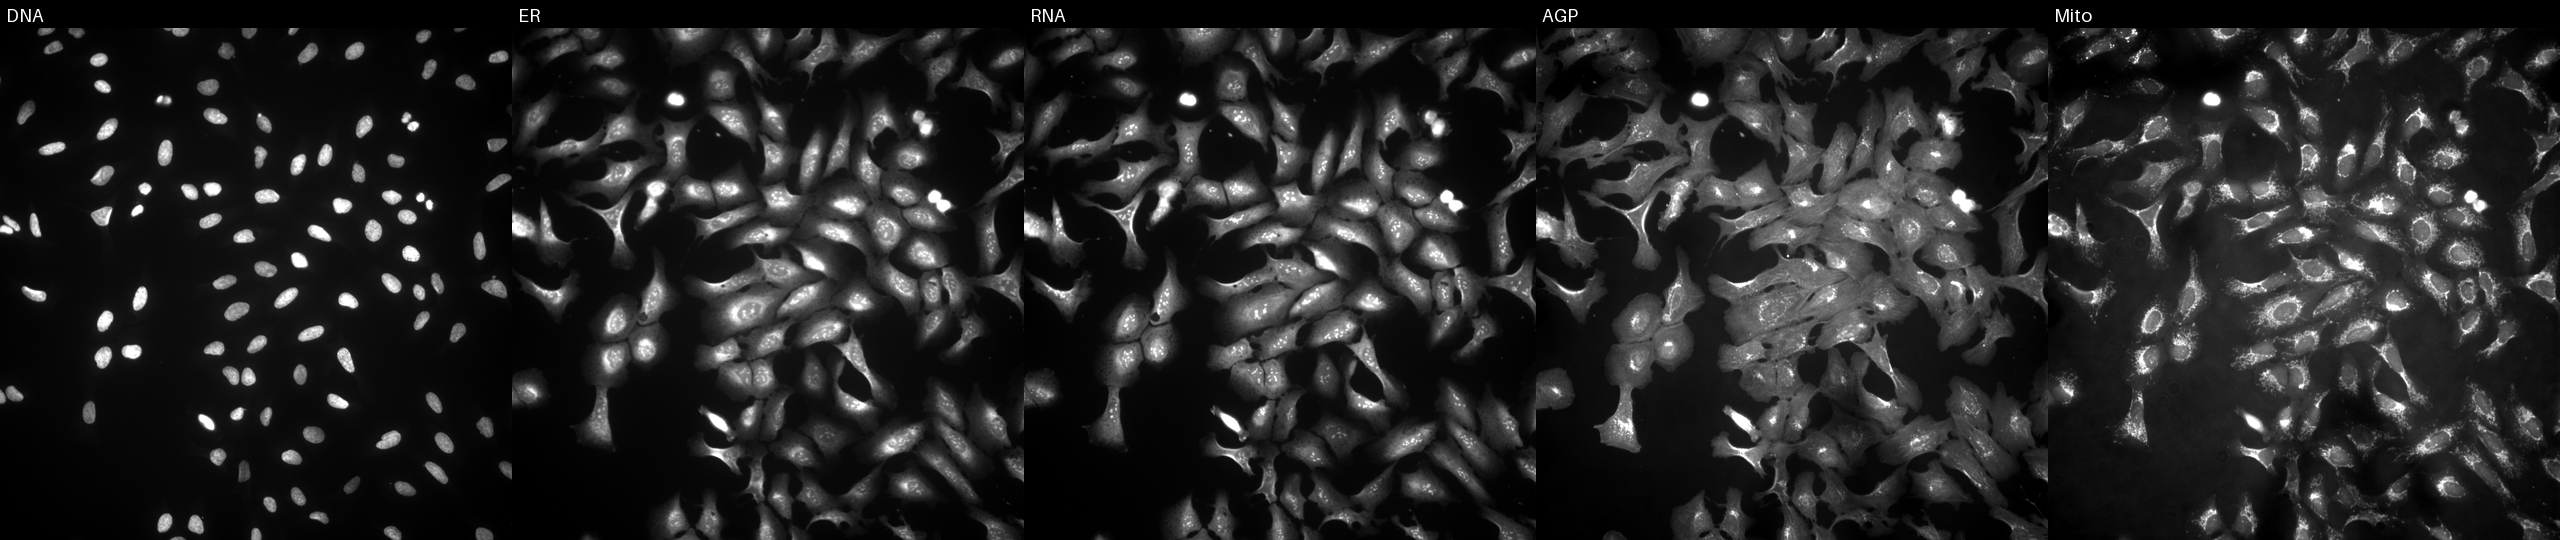
High-content fluorescence microscopy (Cell Painting). Cell line: U2OS. Perturbation: with GTPBP6 overexpressed (ORF). The five panels, left to right, show Hoechst 33342, concanavalin A, SYTO 14, phalloidin and WGA, MitoTracker. Source 4, plate BR00123506, well G04.